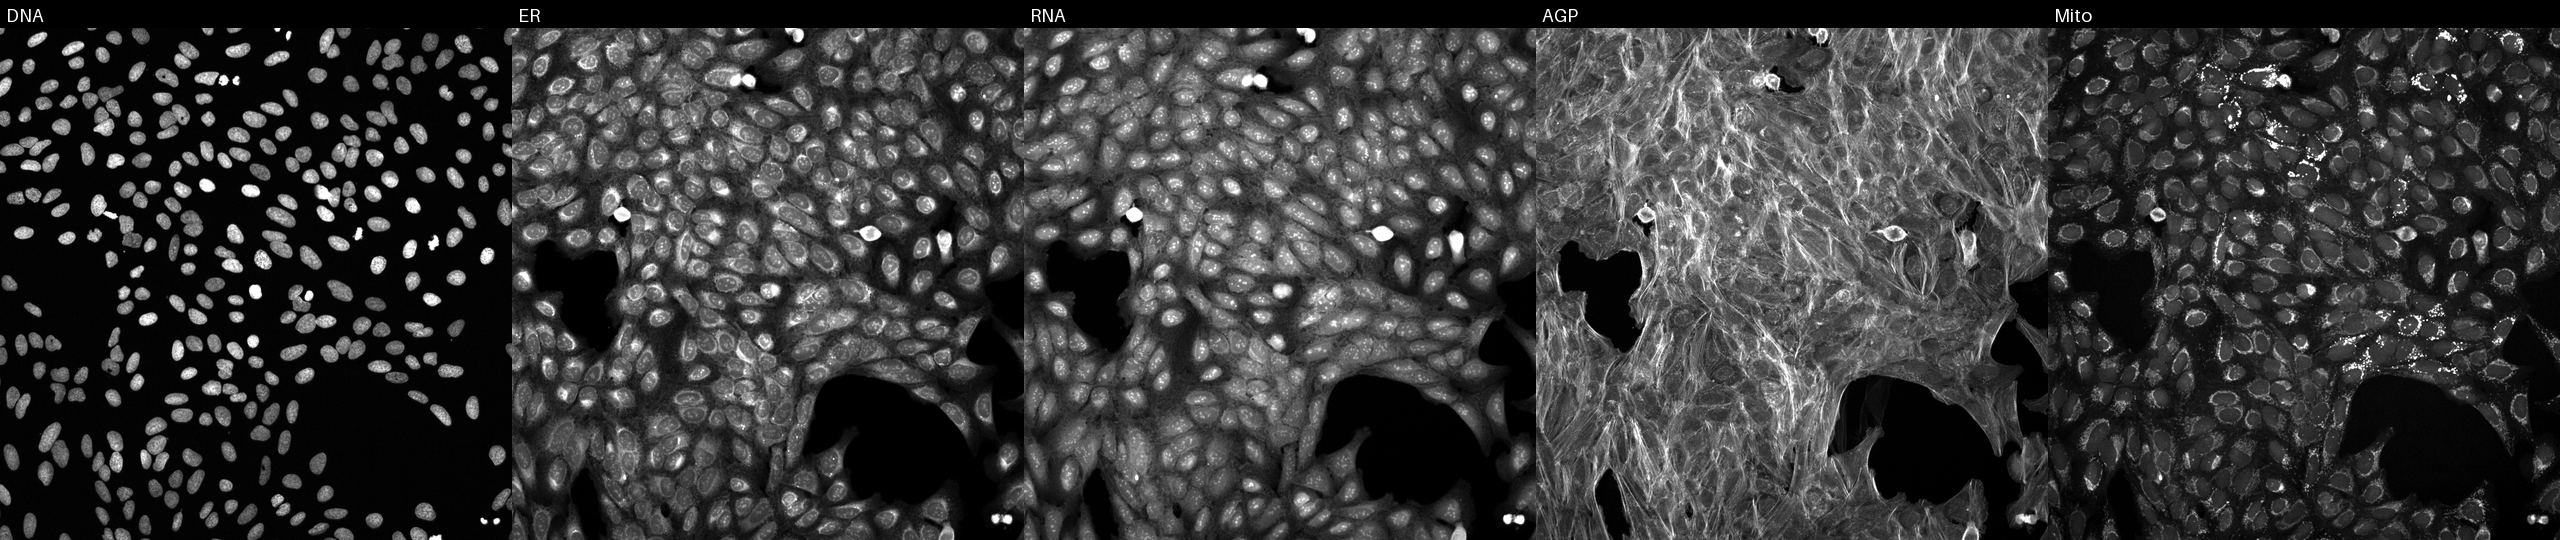
High-content fluorescence microscopy (Cell Painting). Cell line: U2OS. Perturbation: exposed to the positive-control compound dexamethasone (JUMP id JCP2022_025848). Panels show, left to right, Hoechst 33342, concanavalin A, SYTO 14, phalloidin and WGA, MitoTracker.